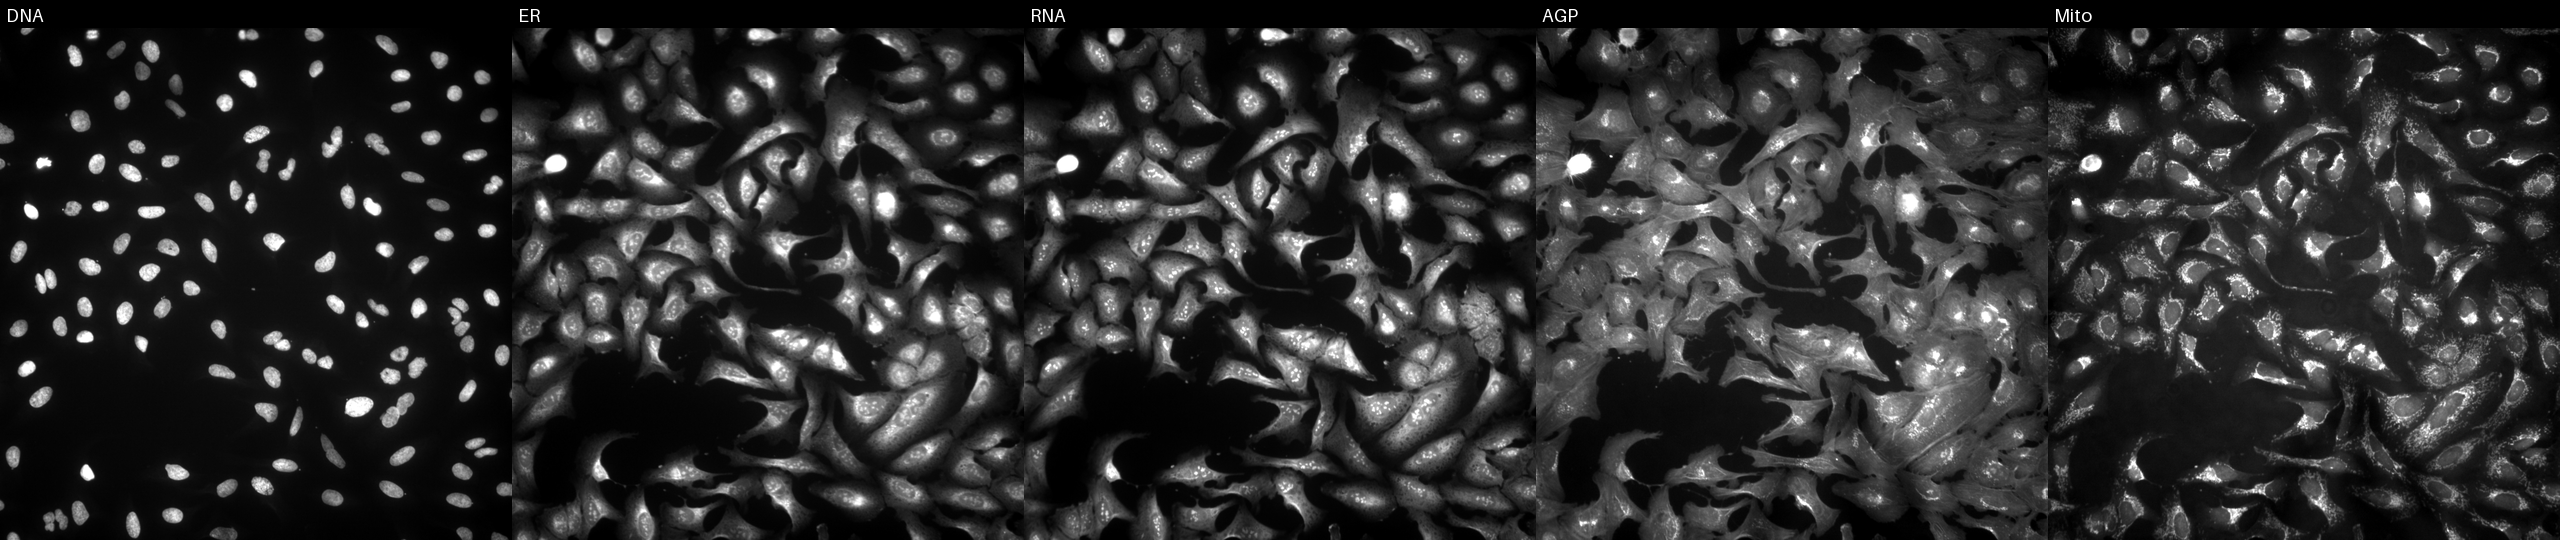
U2OS cells, Cell Painting assay, with ACVR2A overexpressed (ORF) (JUMP id JCP2022_905392). Panels show, left to right, DNA (nuclei); ER (endoplasmic reticulum); RNA (nucleoli and cytoplasmic RNA); AGP (actin cytoskeleton, Golgi, and plasma membrane); Mito (mitochondria). Each panel is percentile-stretched 16-bit fluorescence.